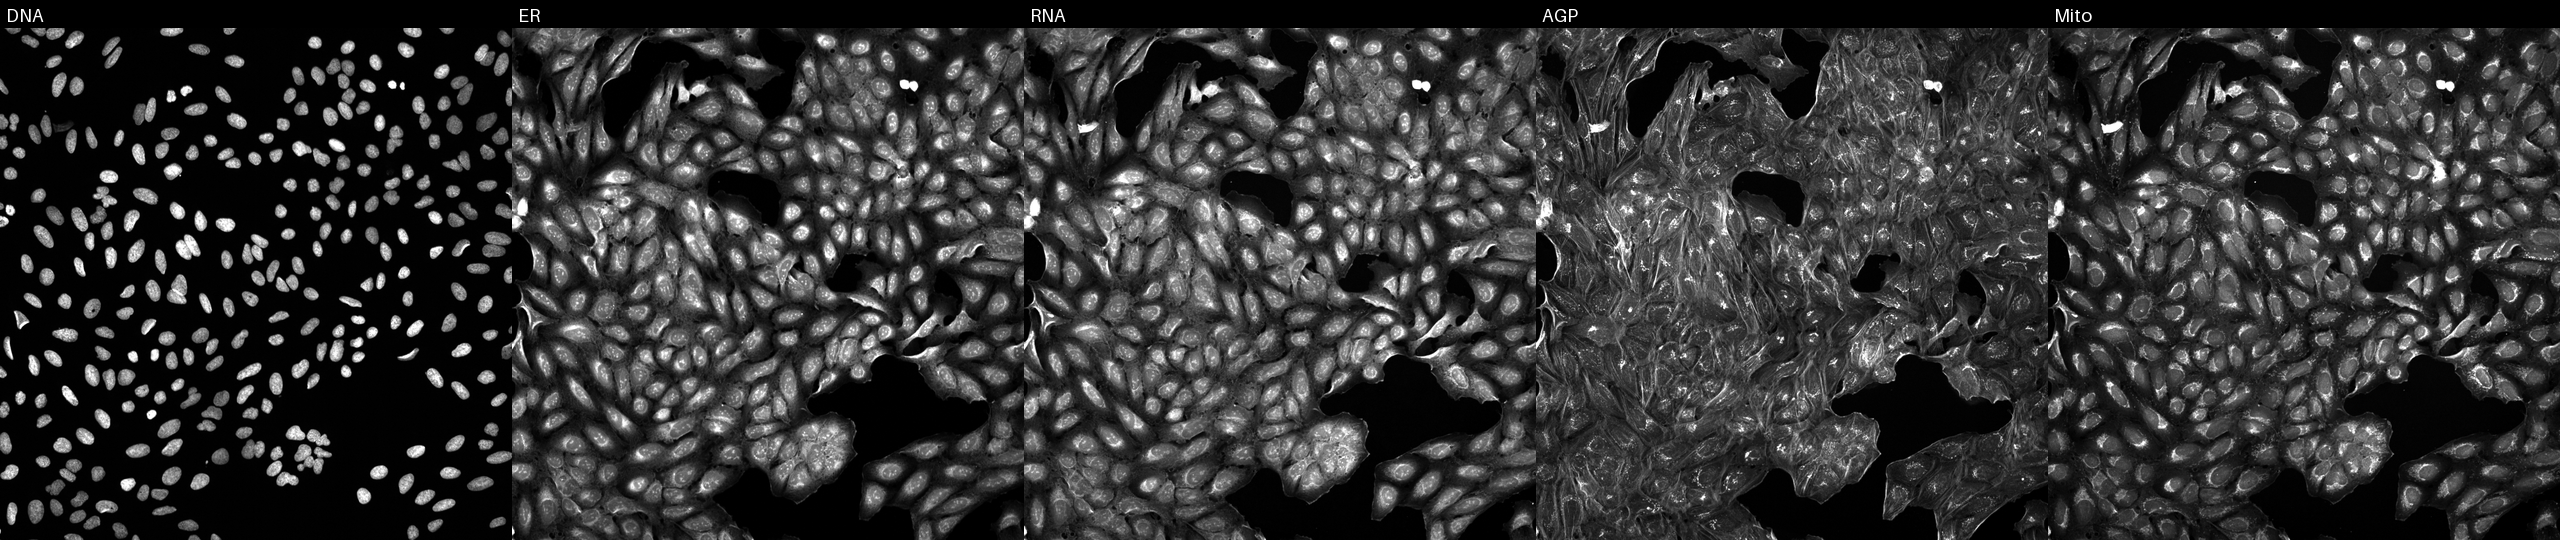
High-content fluorescence microscopy (Cell Painting). Cell line: U2OS. Perturbation: exposed to a small-molecule compound. From left to right: DNA (nuclei); ER (endoplasmic reticulum); RNA (nucleoli and cytoplasmic RNA); AGP (actin cytoskeleton, Golgi, and plasma membrane); Mito (mitochondria). Source 5, plate APTJUM106, well G18.